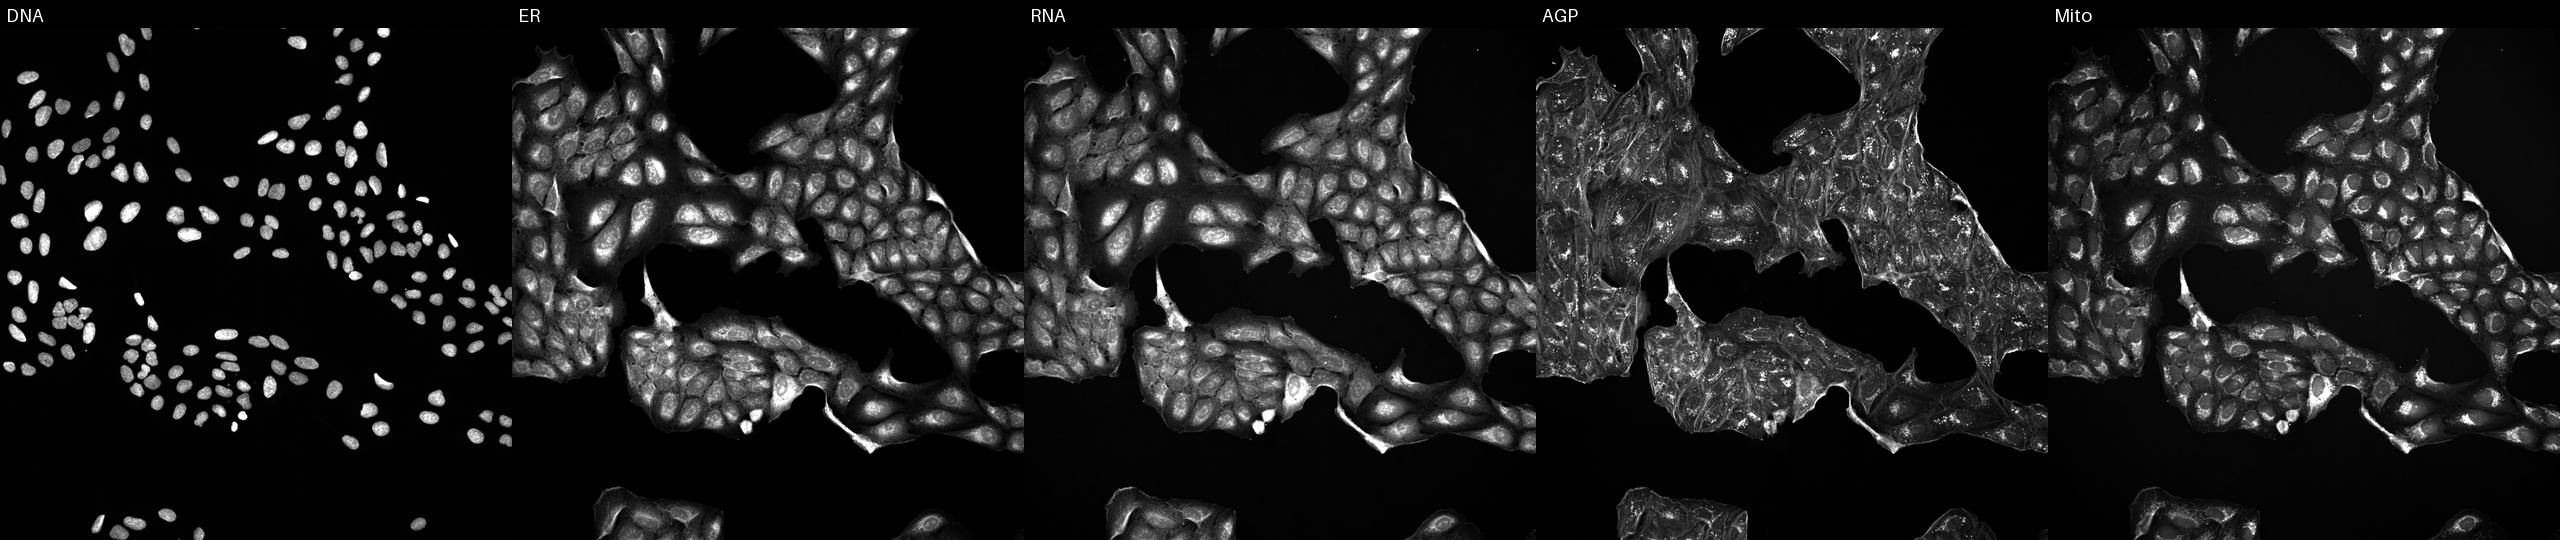
JUMP Cell Painting — TARGET2 plate. U2OS cells perturbed with a small-molecule compound (InChIKey CYYNMPPFEJPBJD-UHFFFAOYSA-N) [SMILES: CC1(N2CCC(n3c(C4CCCNC4)nc4ccccc43)CC2)CCCCCCC1] (JUMP id JCP2022_014367). Channels (left→right): DNA (nuclei); ER (endoplasmic reticulum); RNA (nucleoli and cytoplasmic RNA); AGP (actin cytoskeleton, Golgi, and plasma membrane); Mito (mitochondria).